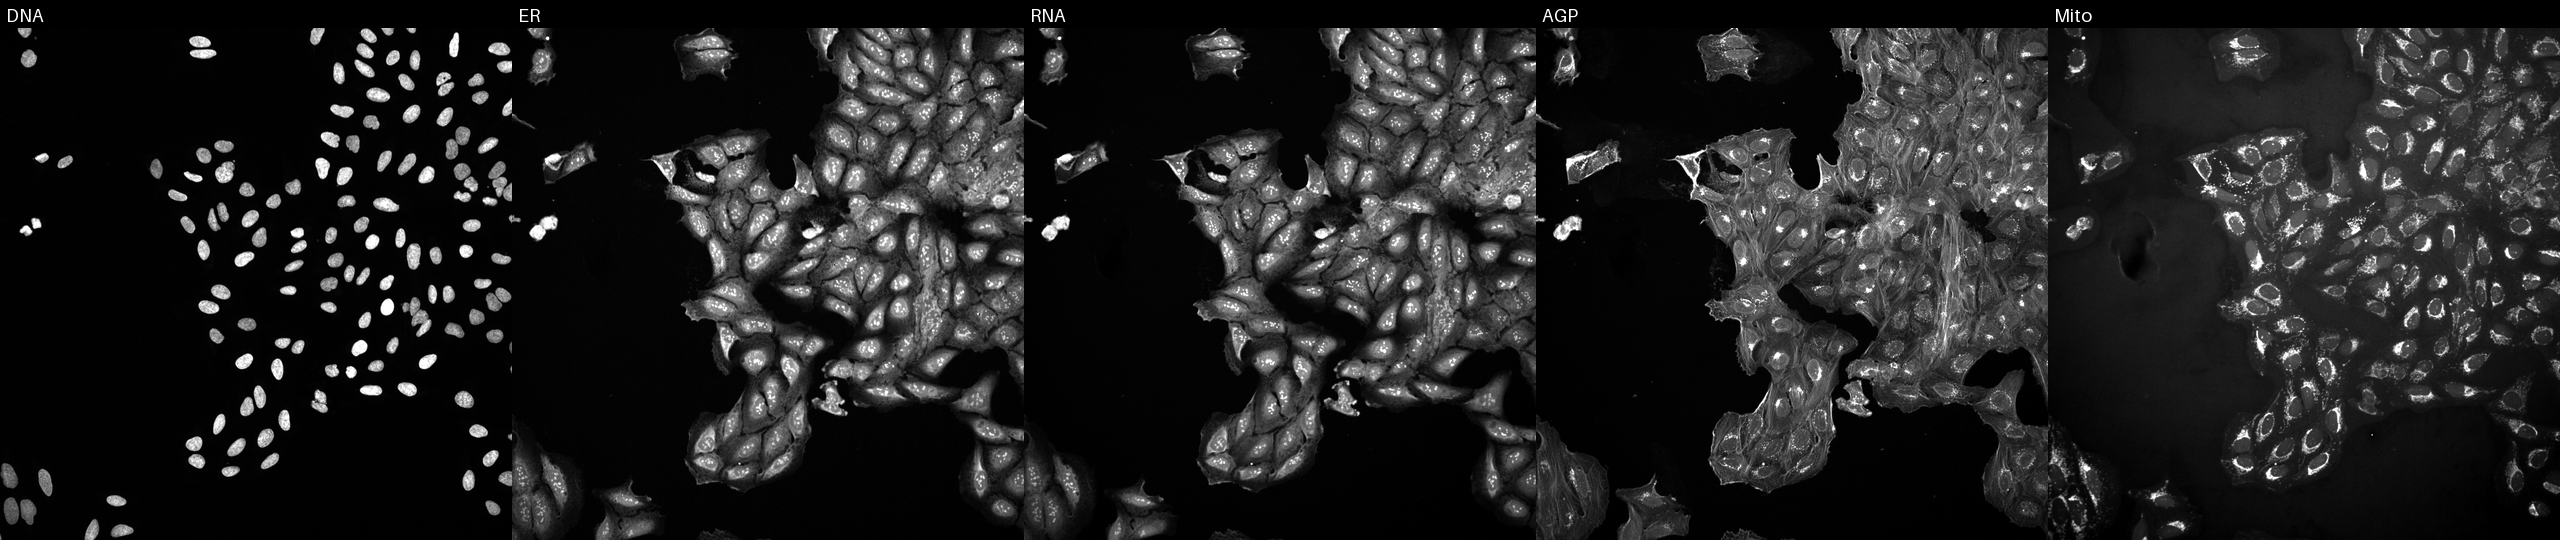
This image strip shows the five Cell Painting channels for a single field of U2OS cells perturbed with a small-molecule compound (InChIKey WTEZNWZBOFYOBG-UHFFFAOYSA-N) (JUMP id JCP2022_101023). Channels (left→right): DNA (nuclei); ER (endoplasmic reticulum); RNA (nucleoli and cytoplasmic RNA); AGP (actin cytoskeleton, Golgi, and plasma membrane); Mito (mitochondria).